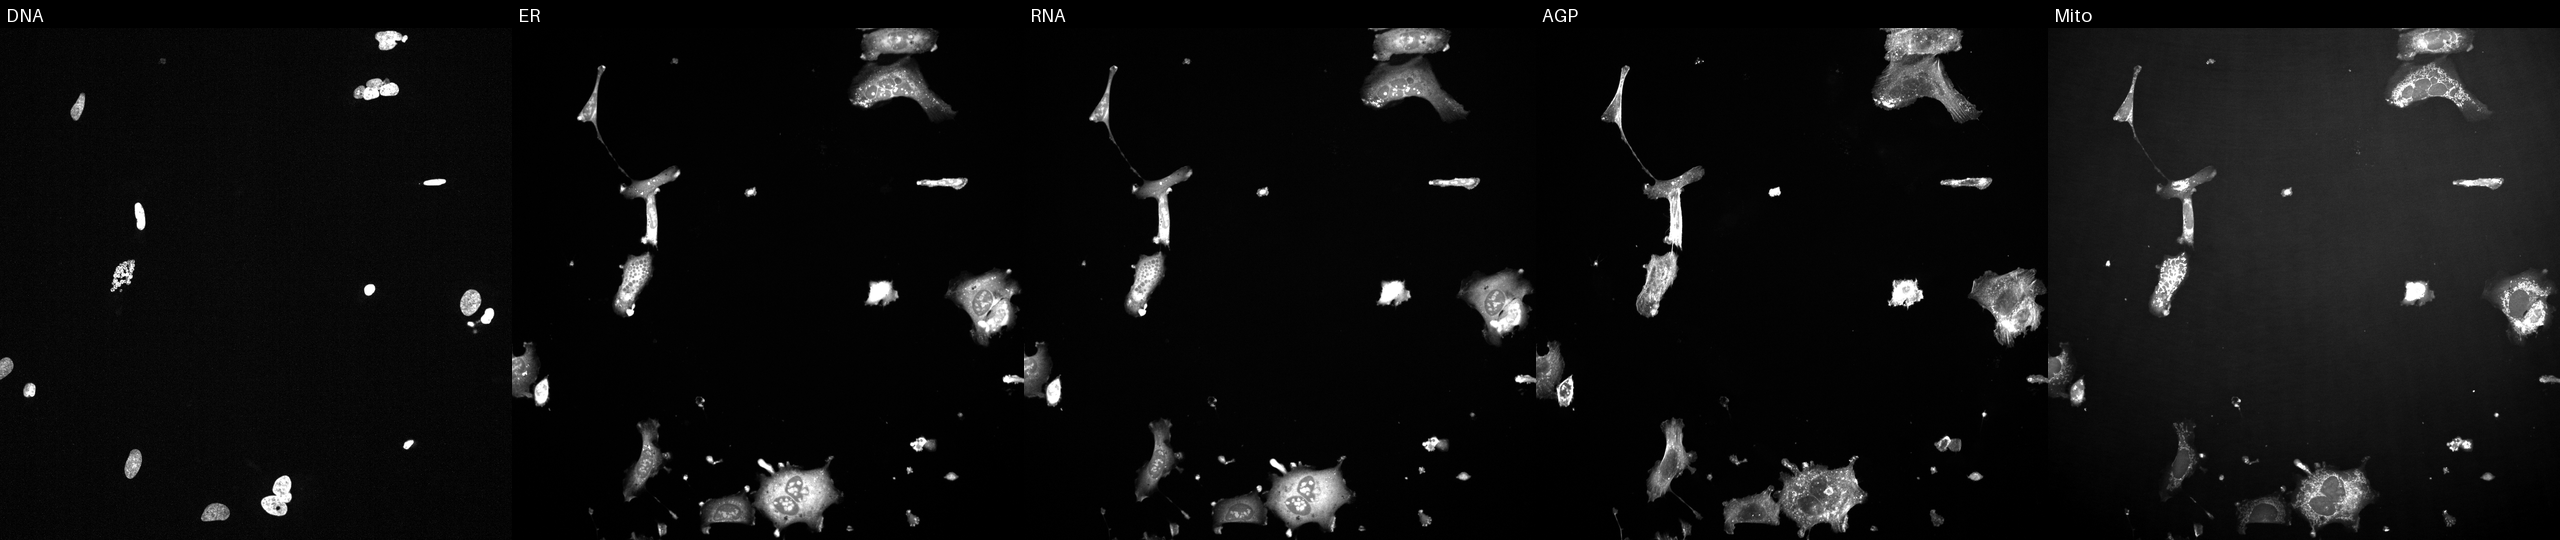
Channels (left→right): DNA (nuclei); ER (endoplasmic reticulum); RNA (nucleoli and cytoplasmic RNA); AGP (actin cytoskeleton, Golgi, and plasma membrane); Mito (mitochondria). U2OS osteosarcoma cells perturbed with a small-molecule compound (InChIKey IAKHMKGGTNLKSZ-UHFFFAOYSA-N). Cell Painting assay, JUMP-CP dataset.